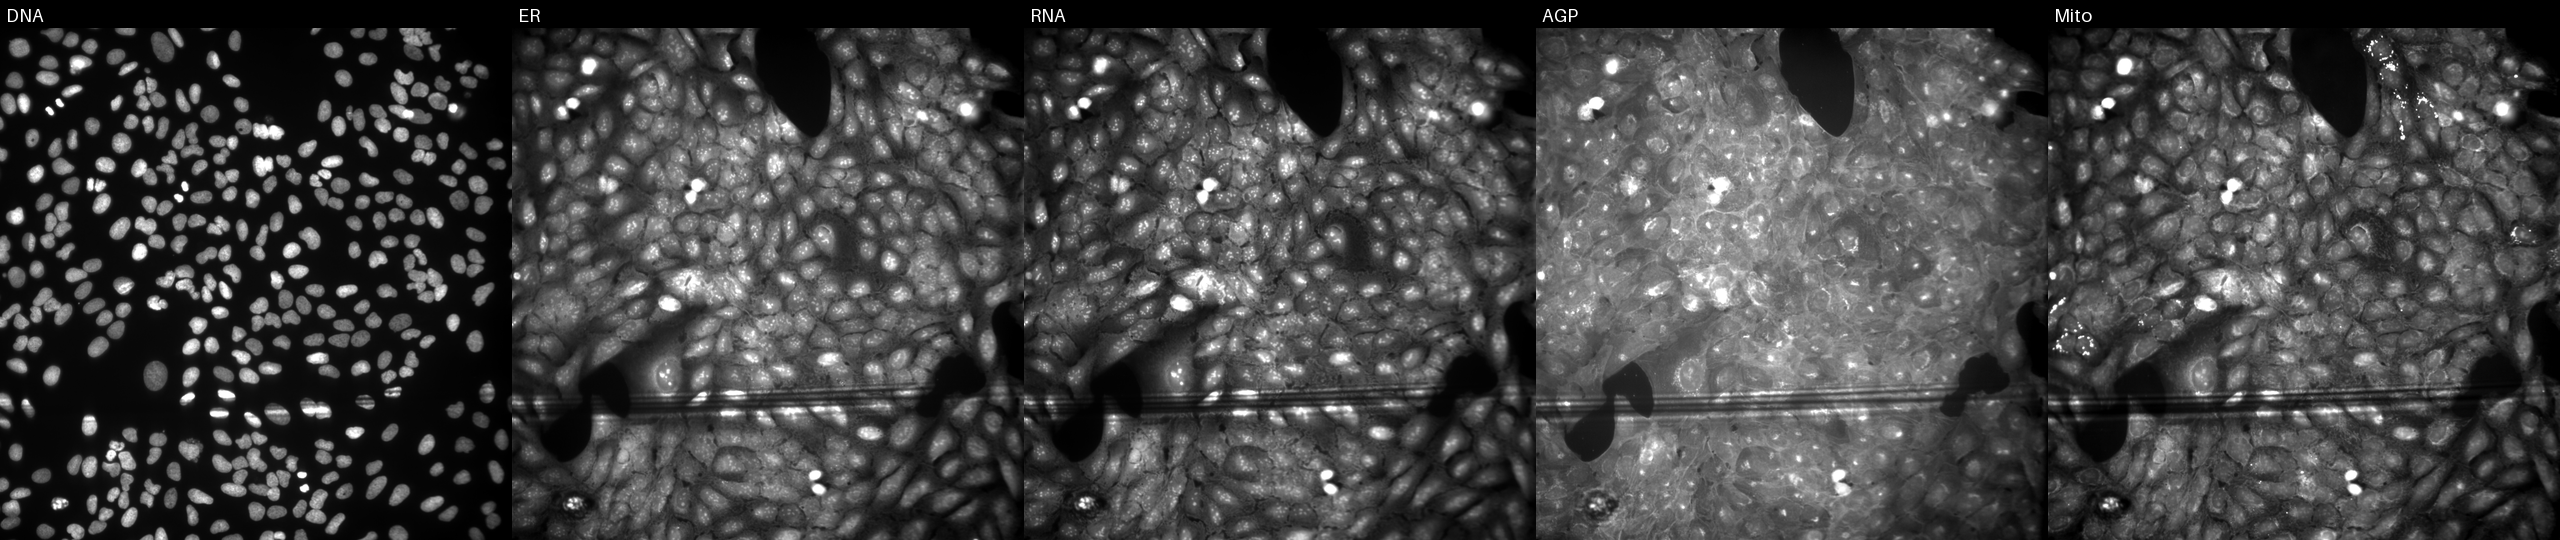
High-content fluorescence microscopy (Cell Painting). Cell line: U2OS. Perturbation: exposed to the positive-control compound TC-S-7004. The five panels, left to right, show DNA (nuclei); ER (endoplasmic reticulum); RNA (nucleoli and cytoplasmic RNA); AGP (actin cytoskeleton, Golgi, and plasma membrane); Mito (mitochondria). Source 9, plate GR00003382, well X48.